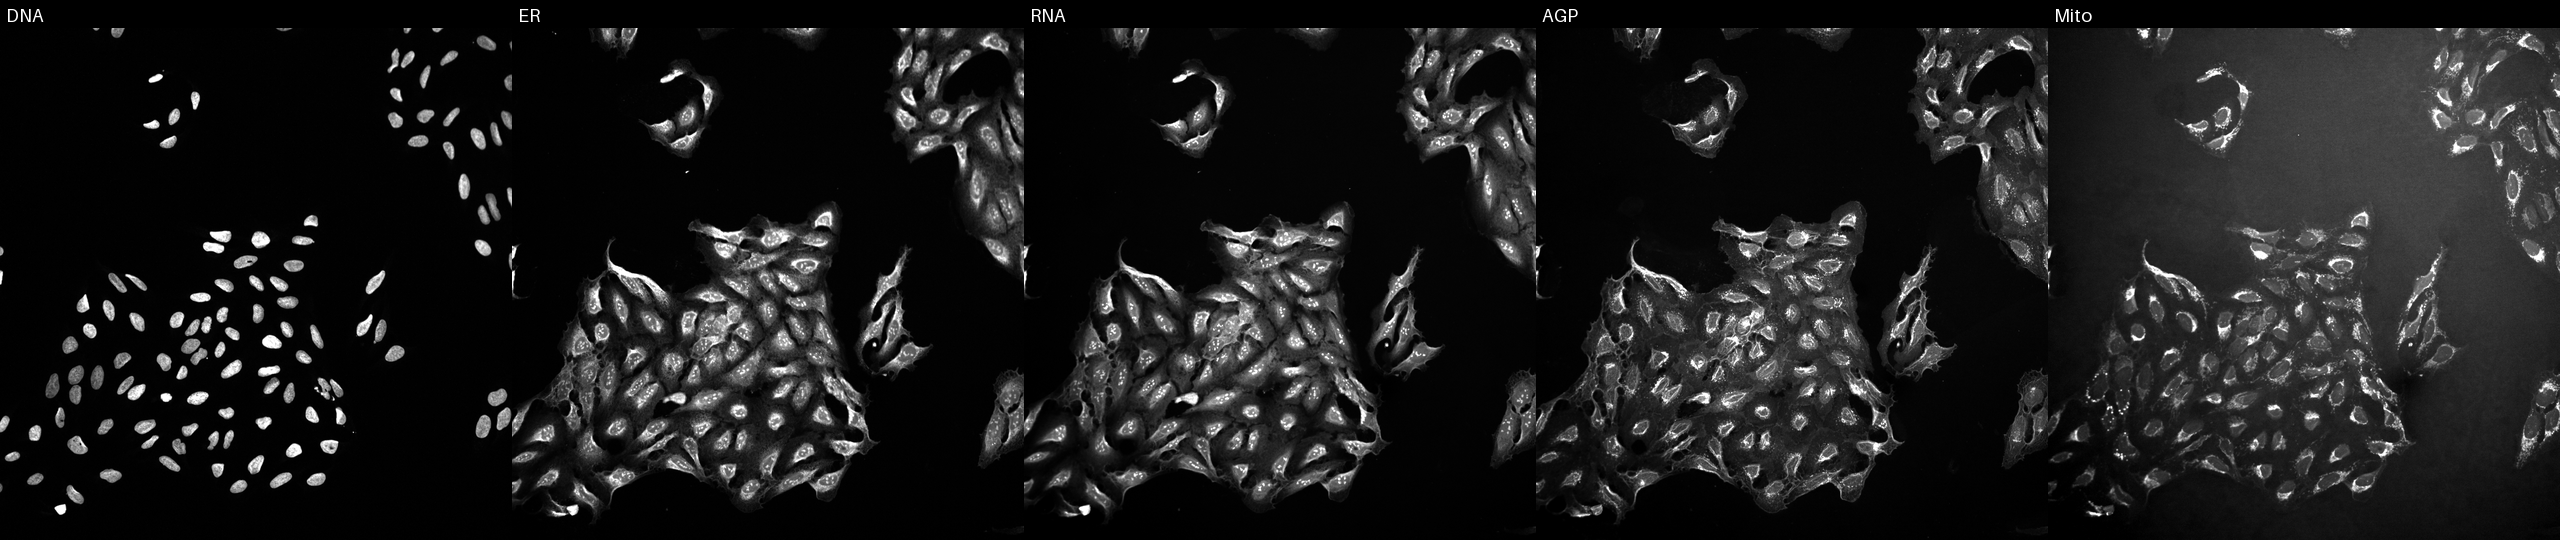
JUMP Cell Painting — TARGET2 plate. U2OS cells exposed to DMSO alone as a negative control (JUMP id JCP2022_033924). From left to right: DNA, ER, RNA, AGP, and Mito. Source 10, plate Dest210803-153958, well B13.